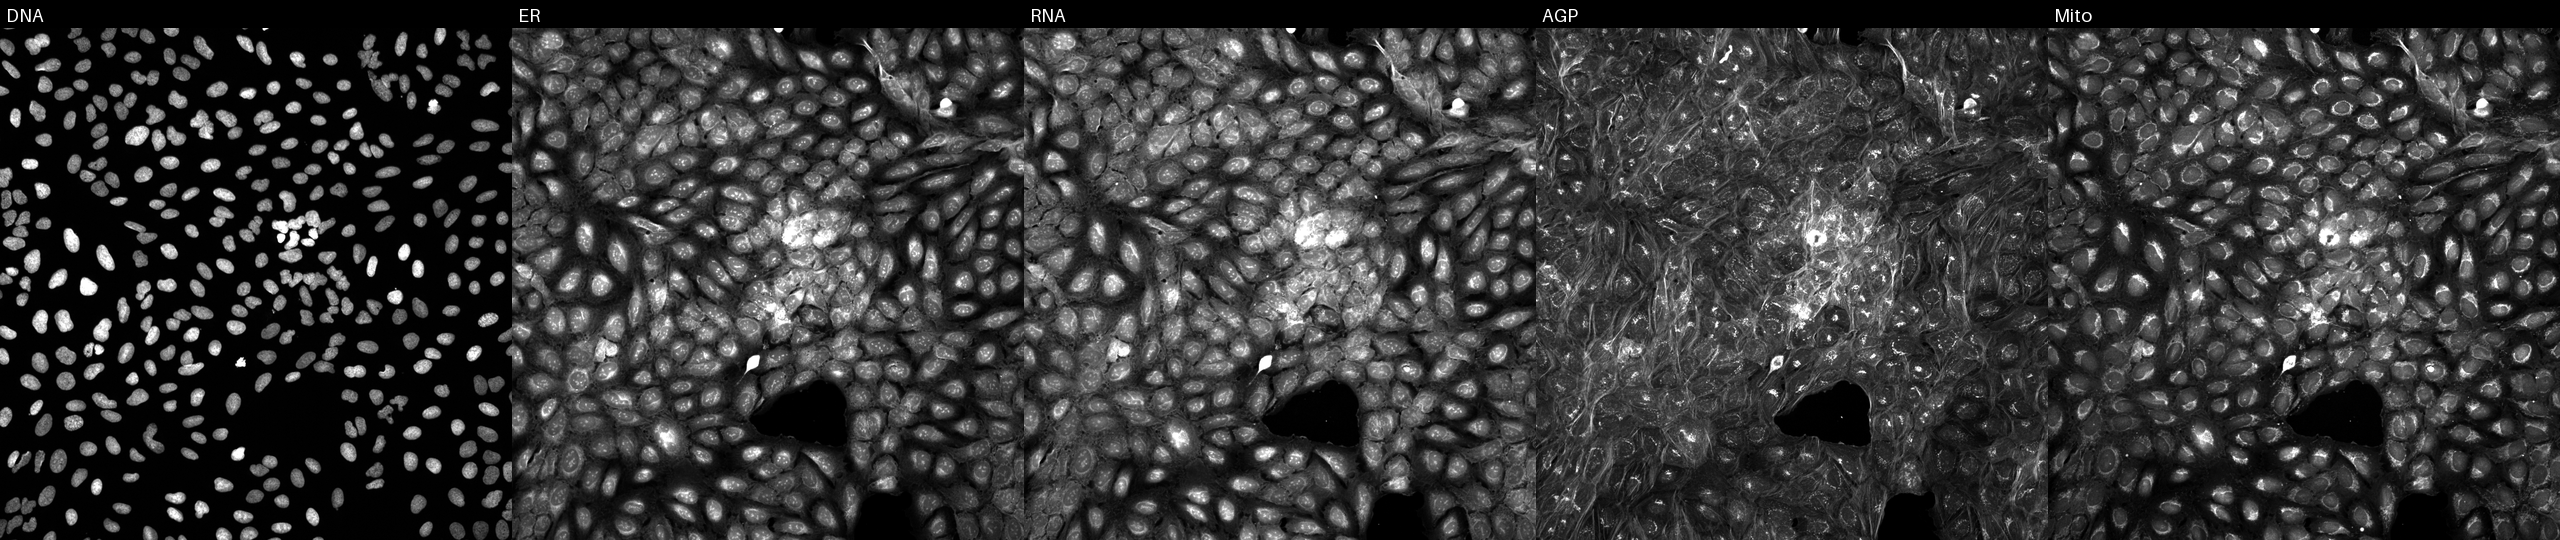
Five-channel Cell Painting image of U2OS cells exposed to a small-molecule compound. From left to right: Hoechst 33342, concanavalin A, SYTO 14, phalloidin and WGA, MitoTracker. Source 5, plate APTJUM105, well F14.